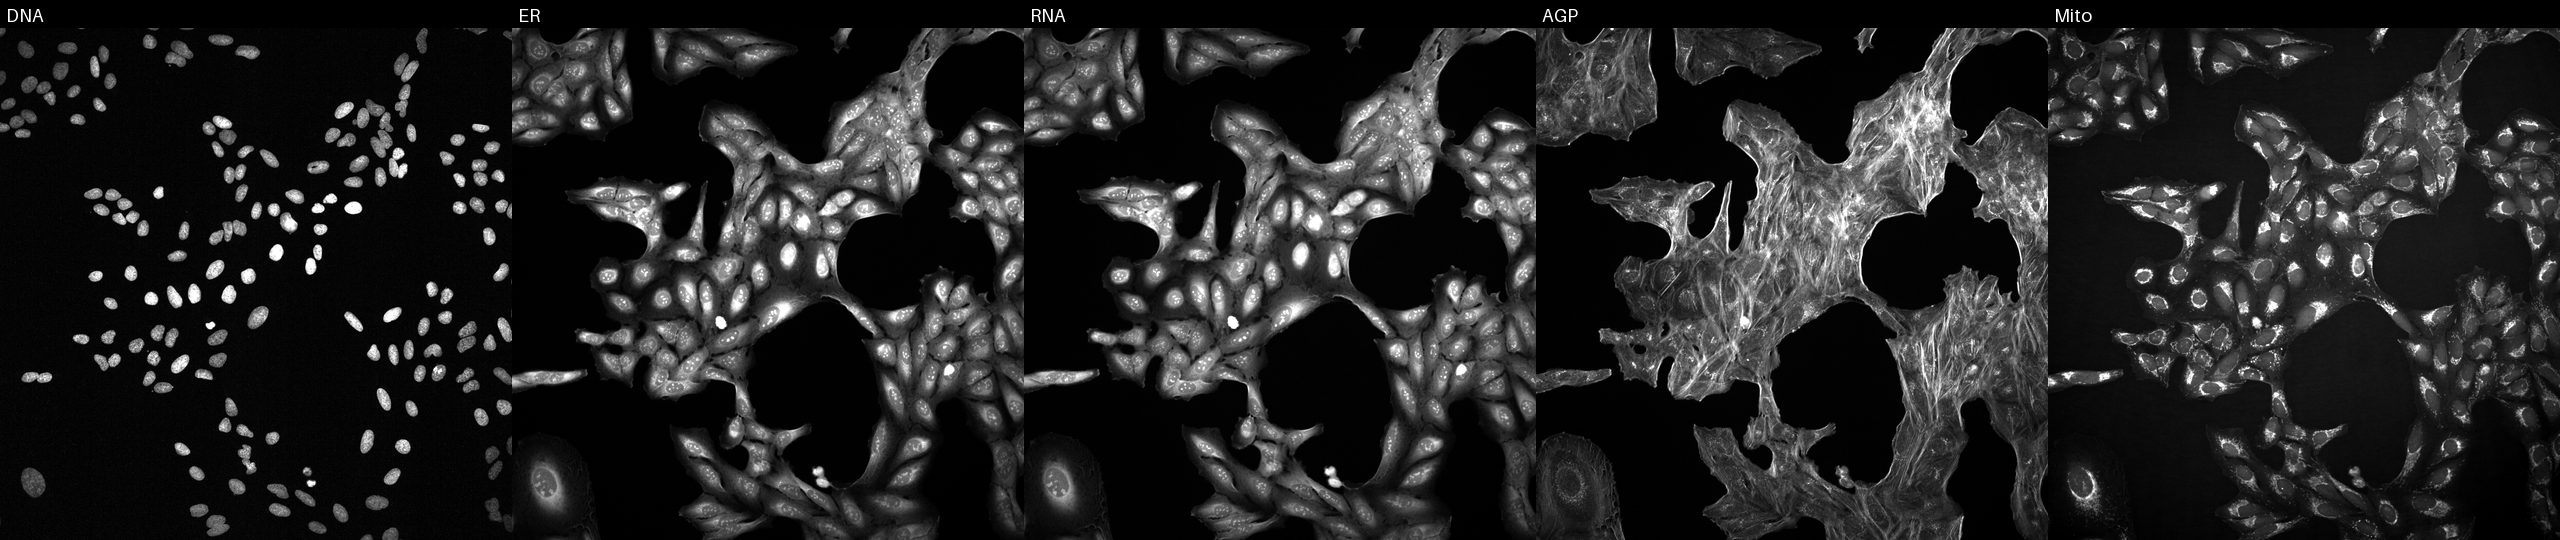
Five-channel Cell Painting image of U2OS cells treated with a small-molecule compound (InChIKey RZVFAFMCEYBBHK-UHFFFAOYSA-N) (JUMP id JCP2022_081785). The five panels, left to right, show Hoechst 33342, concanavalin A, SYTO 14, phalloidin and WGA, MitoTracker.